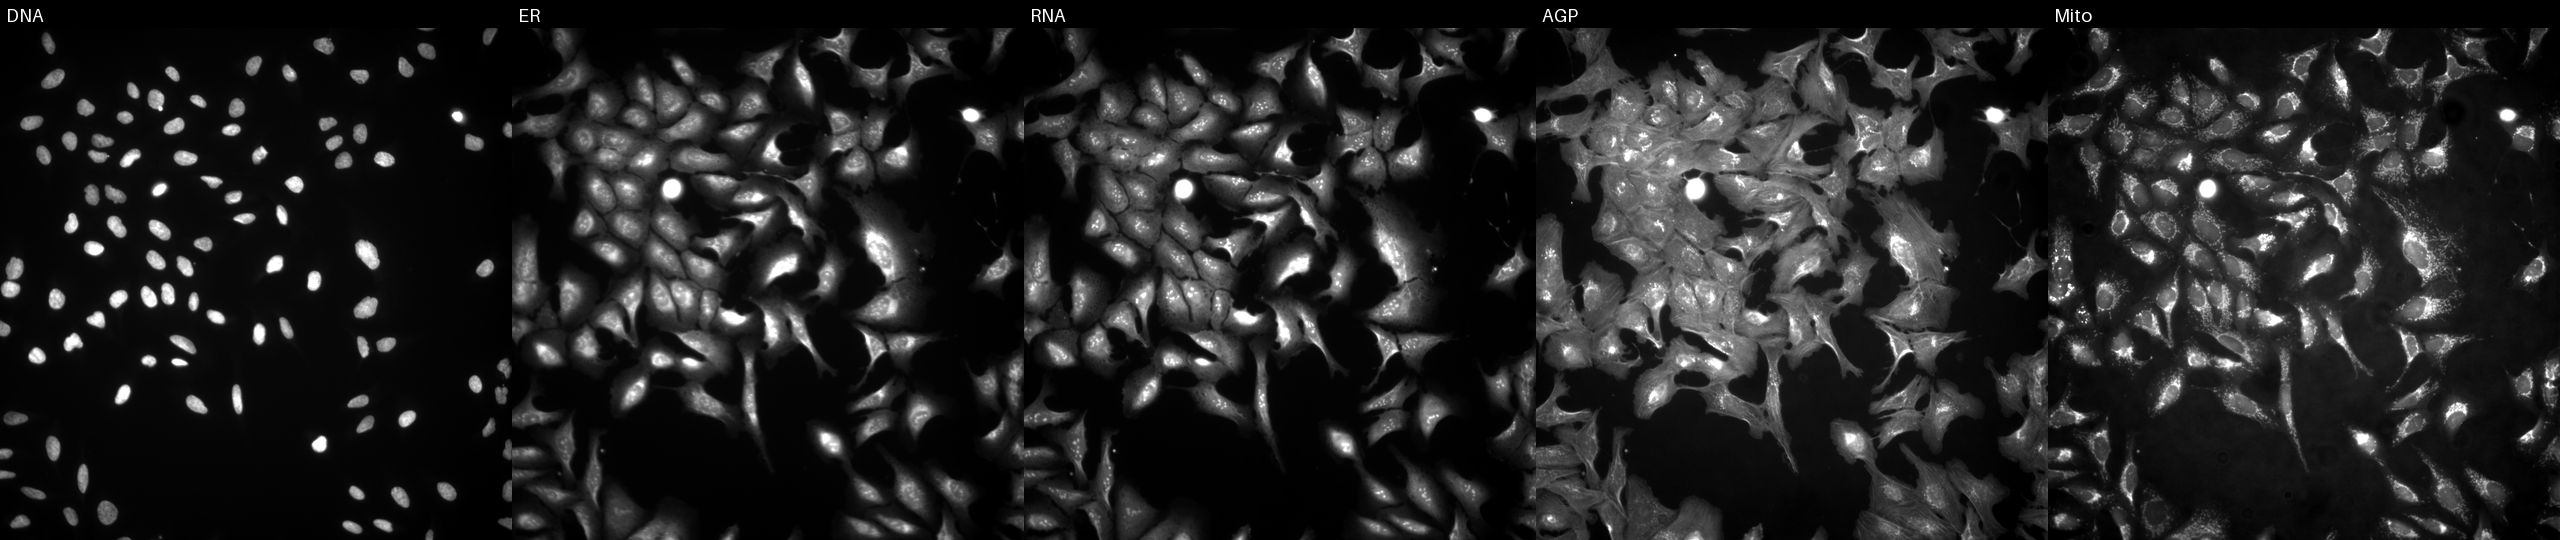
Panels show, left to right, Hoechst 33342, concanavalin A, SYTO 14, phalloidin and WGA, MitoTracker. U2OS osteosarcoma cells overexpressing CDCA7 via ORF transduction. Cell Painting assay, JUMP-CP dataset.